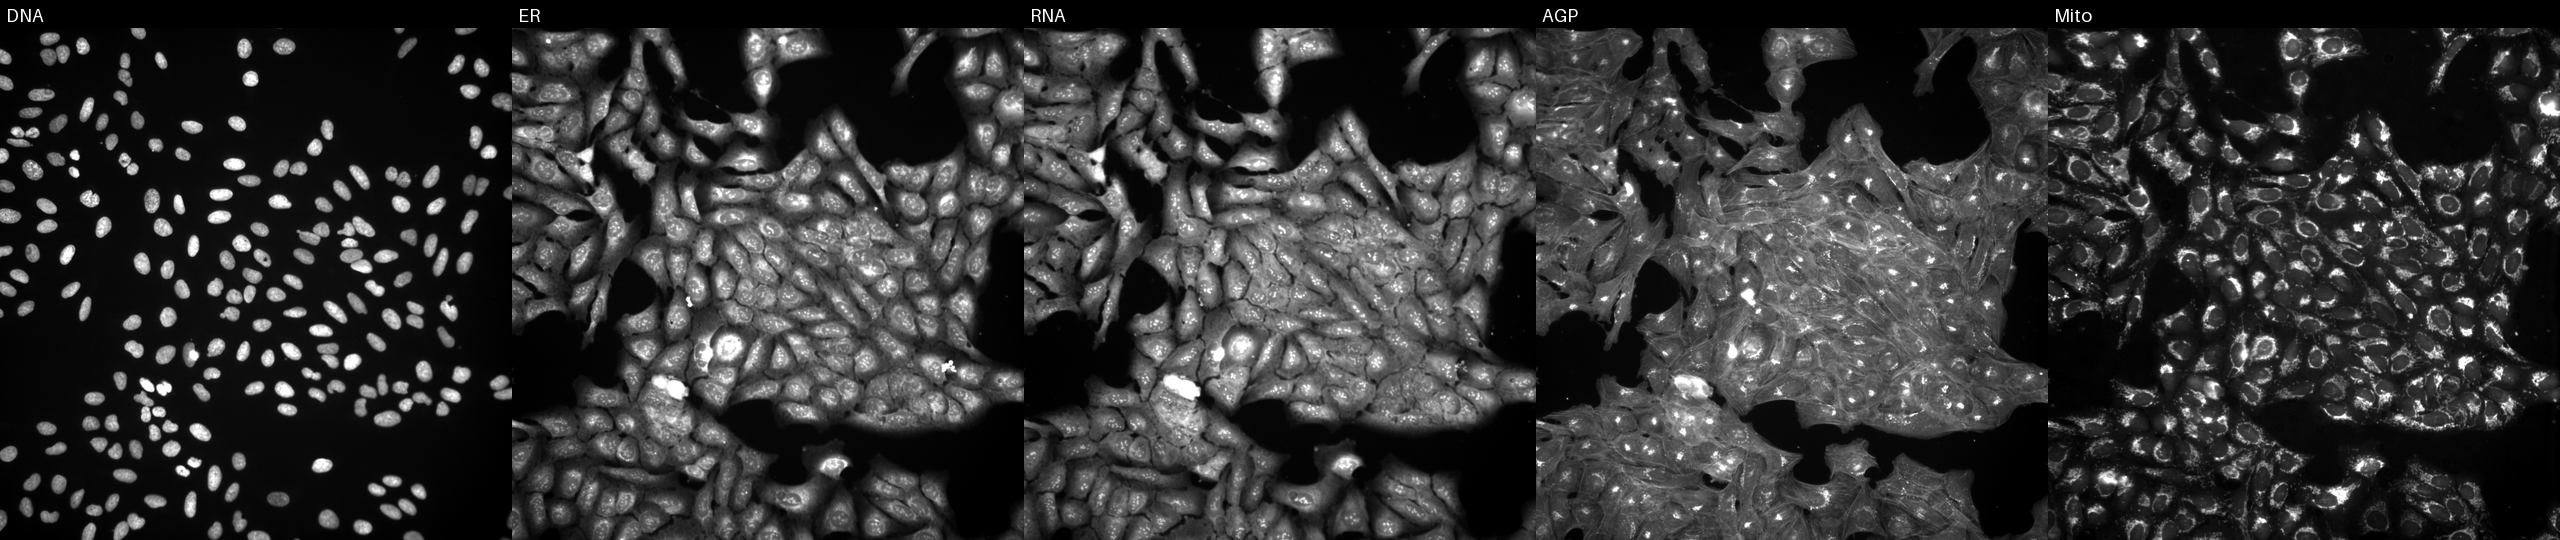
Five-channel Cell Painting image of U2OS cells perturbed with a small-molecule compound (InChIKey ZMUSCGJNJYXJBP-UHFFFAOYSA-N). From left to right: Hoechst 33342, concanavalin A, SYTO 14, phalloidin and WGA, MitoTracker.